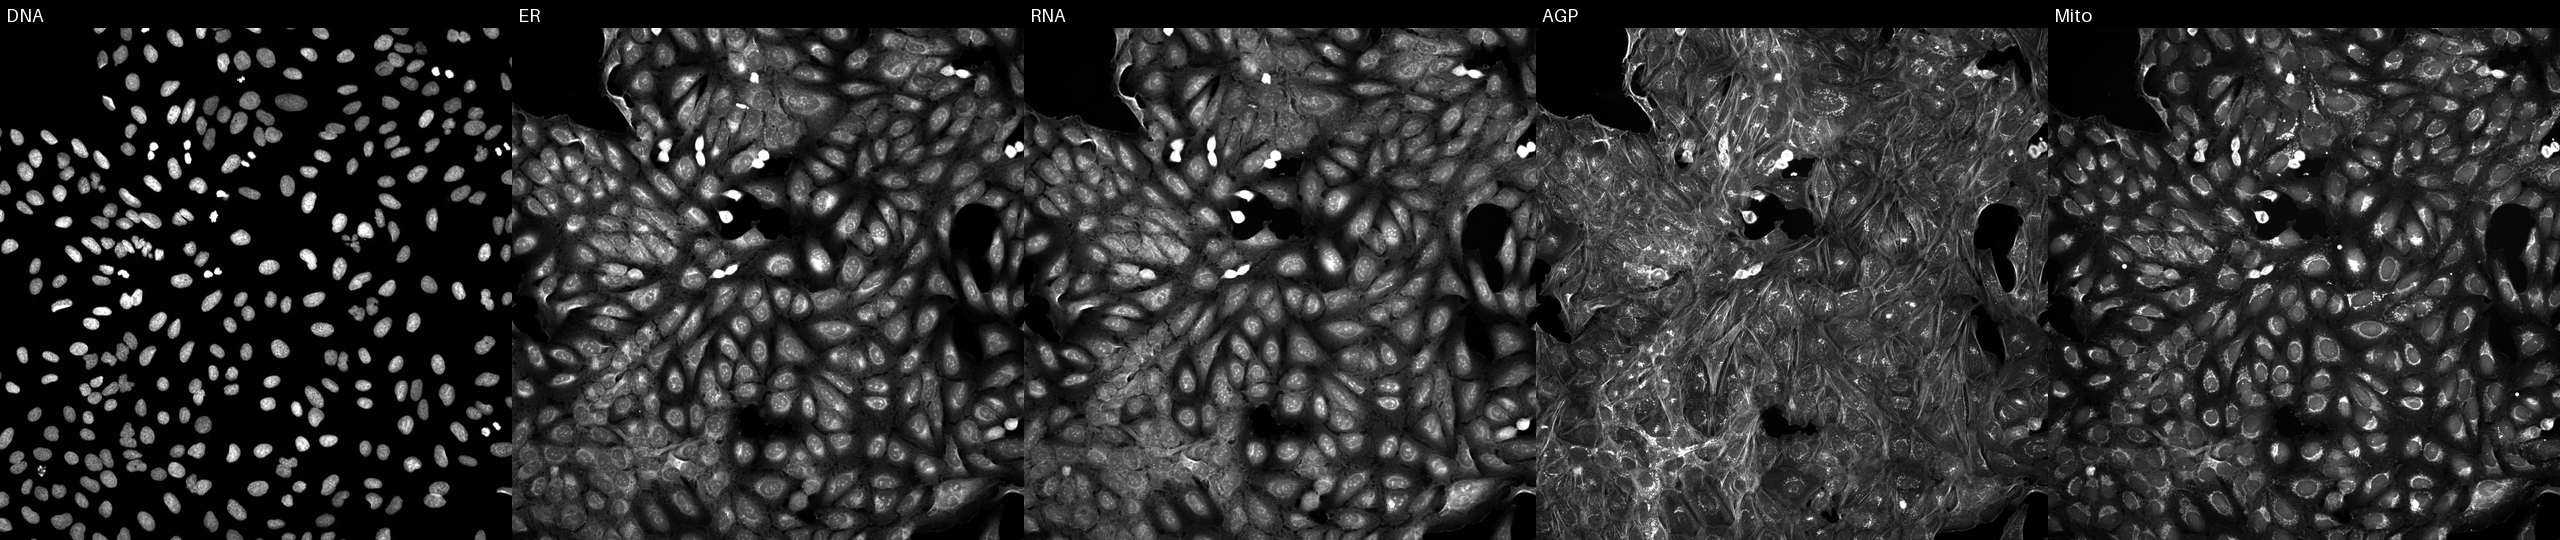
U2OS cells, Cell Painting assay, exposed to a small-molecule compound (InChIKey FQUAFMNPXPXOJE-UHFFFAOYSA-N). From left to right: DNA, ER, RNA, AGP, and Mito. Each panel is percentile-stretched 16-bit fluorescence. Source 5, plate ACPJUM051, well I04.